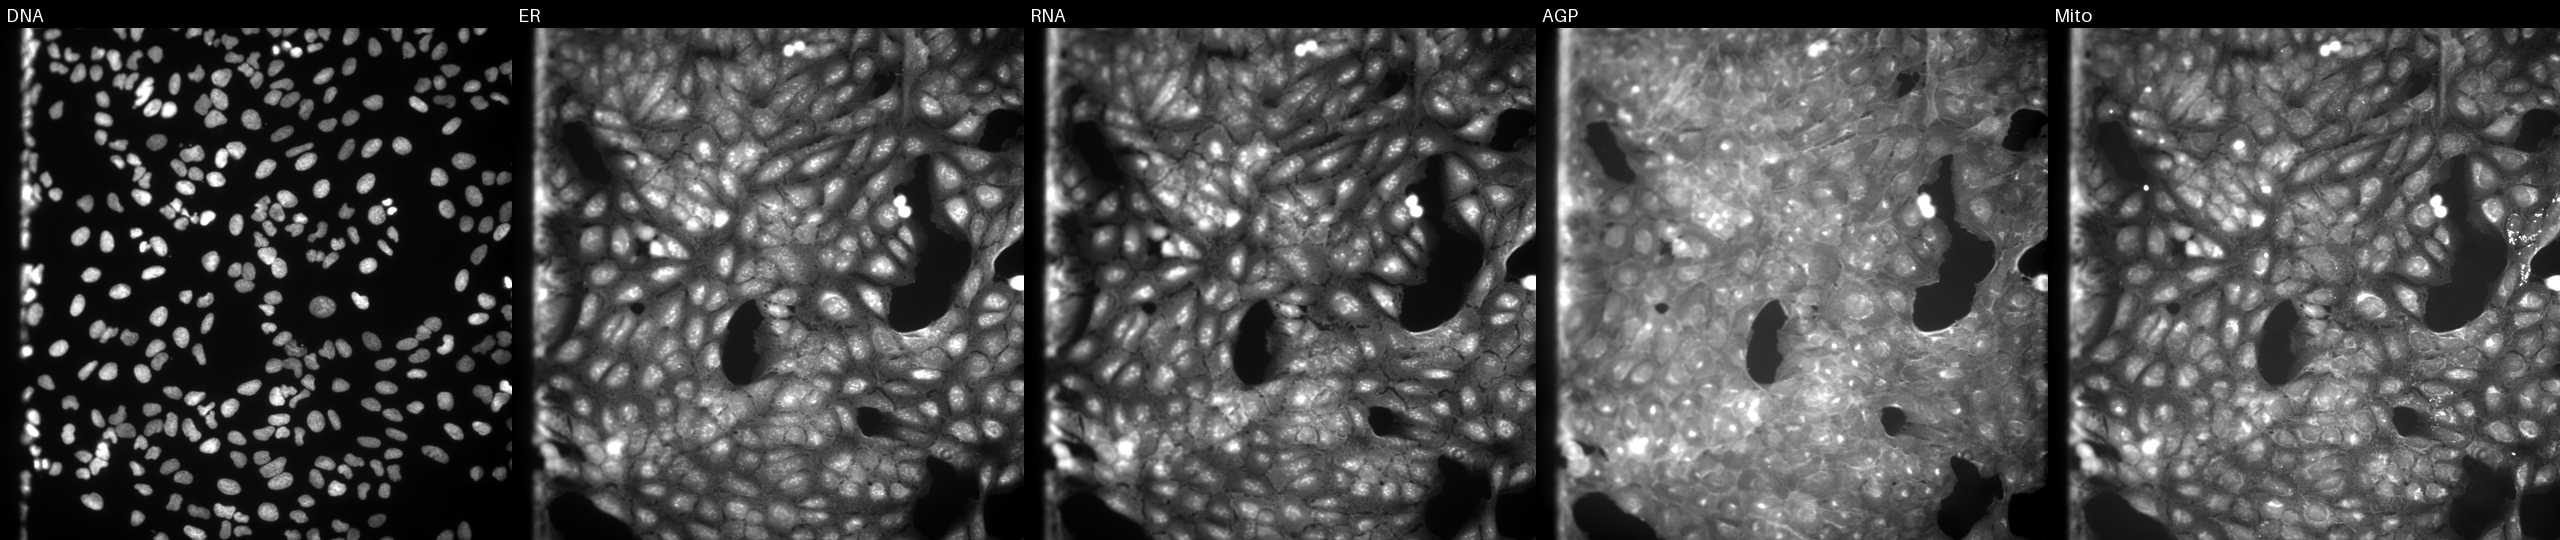
From left to right: DNA, ER, RNA, AGP, and Mito. U2OS osteosarcoma cells treated with a small-molecule compound (InChIKey CPGVYFCTSGTLHE-UHFFFAOYSA-N). Cell Painting assay, JUMP-CP dataset. Source 9, plate GR00003381, well D09.